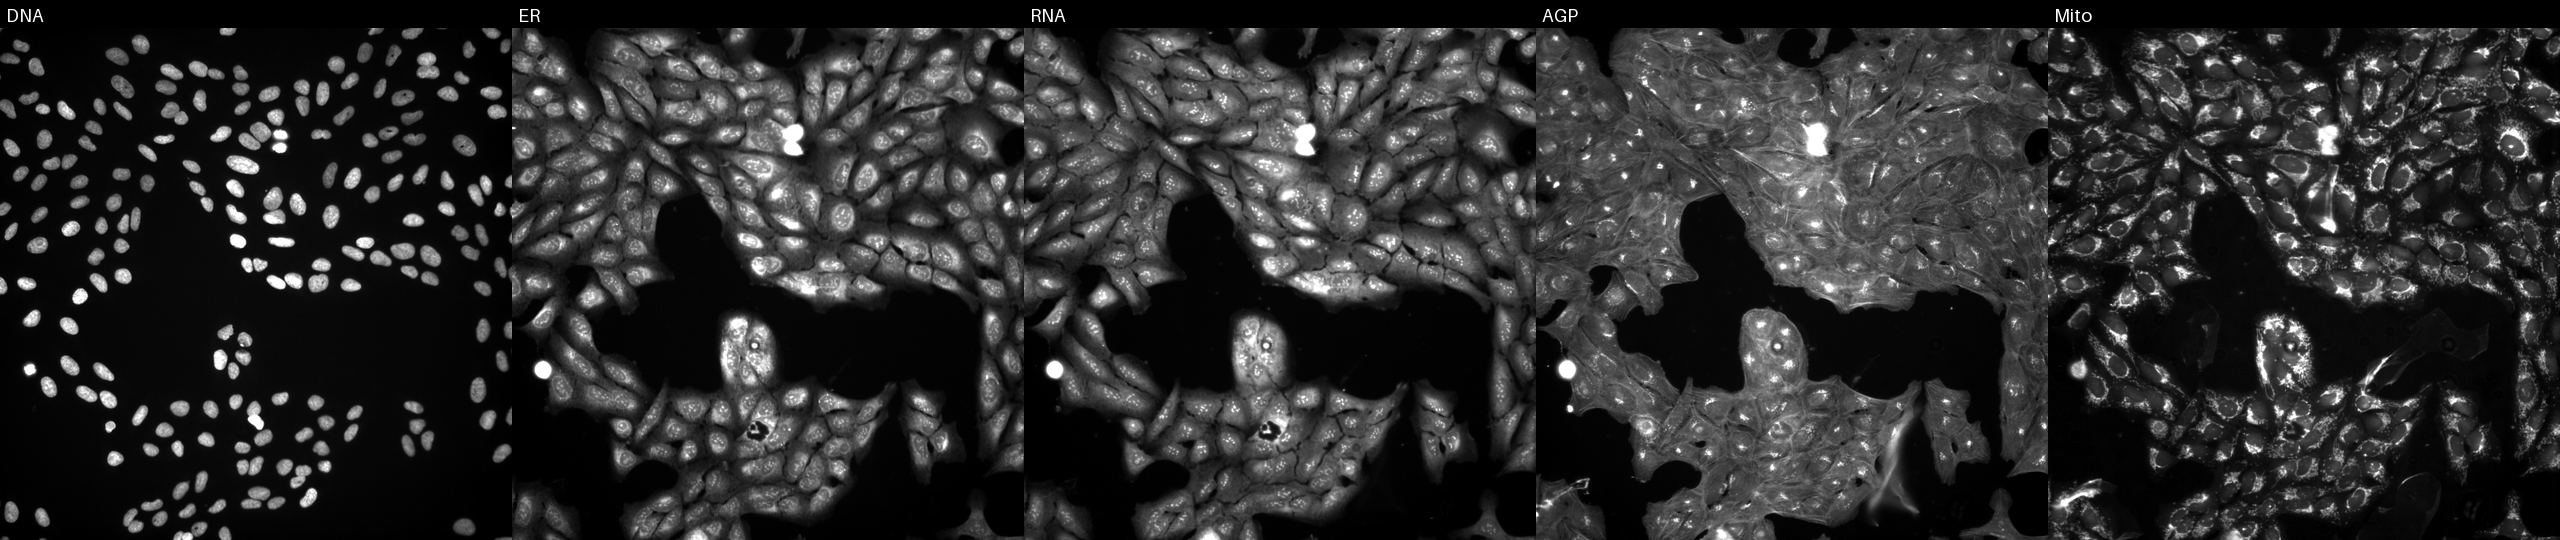
U2OS cells, Cell Painting assay, exposed to a small-molecule compound (InChIKey ANYBMXYKWKYTSX-UHFFFAOYSA-N) [SMILES: c1ccc(CSc2nnc(-c3ccncc3)n2-c2ccccc2)cc1] (JUMP id JCP2022_002658). The five panels, left to right, show DNA (nuclei); ER (endoplasmic reticulum); RNA (nucleoli and cytoplasmic RNA); AGP (actin cytoskeleton, Golgi, and plasma membrane); Mito (mitochondria). Each panel is percentile-stretched 16-bit fluorescence. Source 3, plate BR5867a3, well B03.